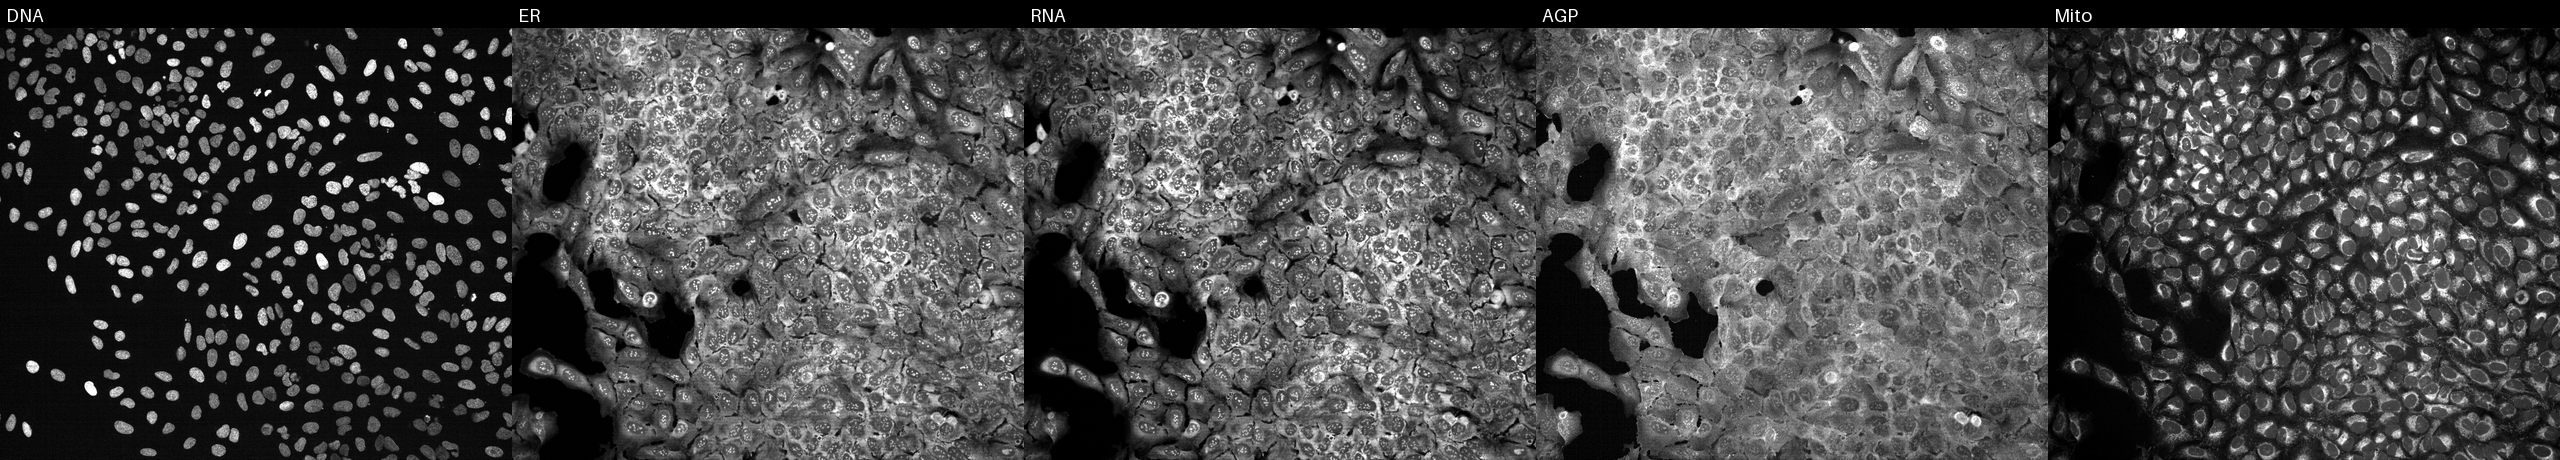
High-content fluorescence microscopy (Cell Painting). Cell line: U2OS. Perturbation: with KIF13B knocked out by CRISPR. Channels (left→right): DNA, ER, RNA, AGP, and Mito. Source 13, plate CP-CC9-R3-02, well M07.